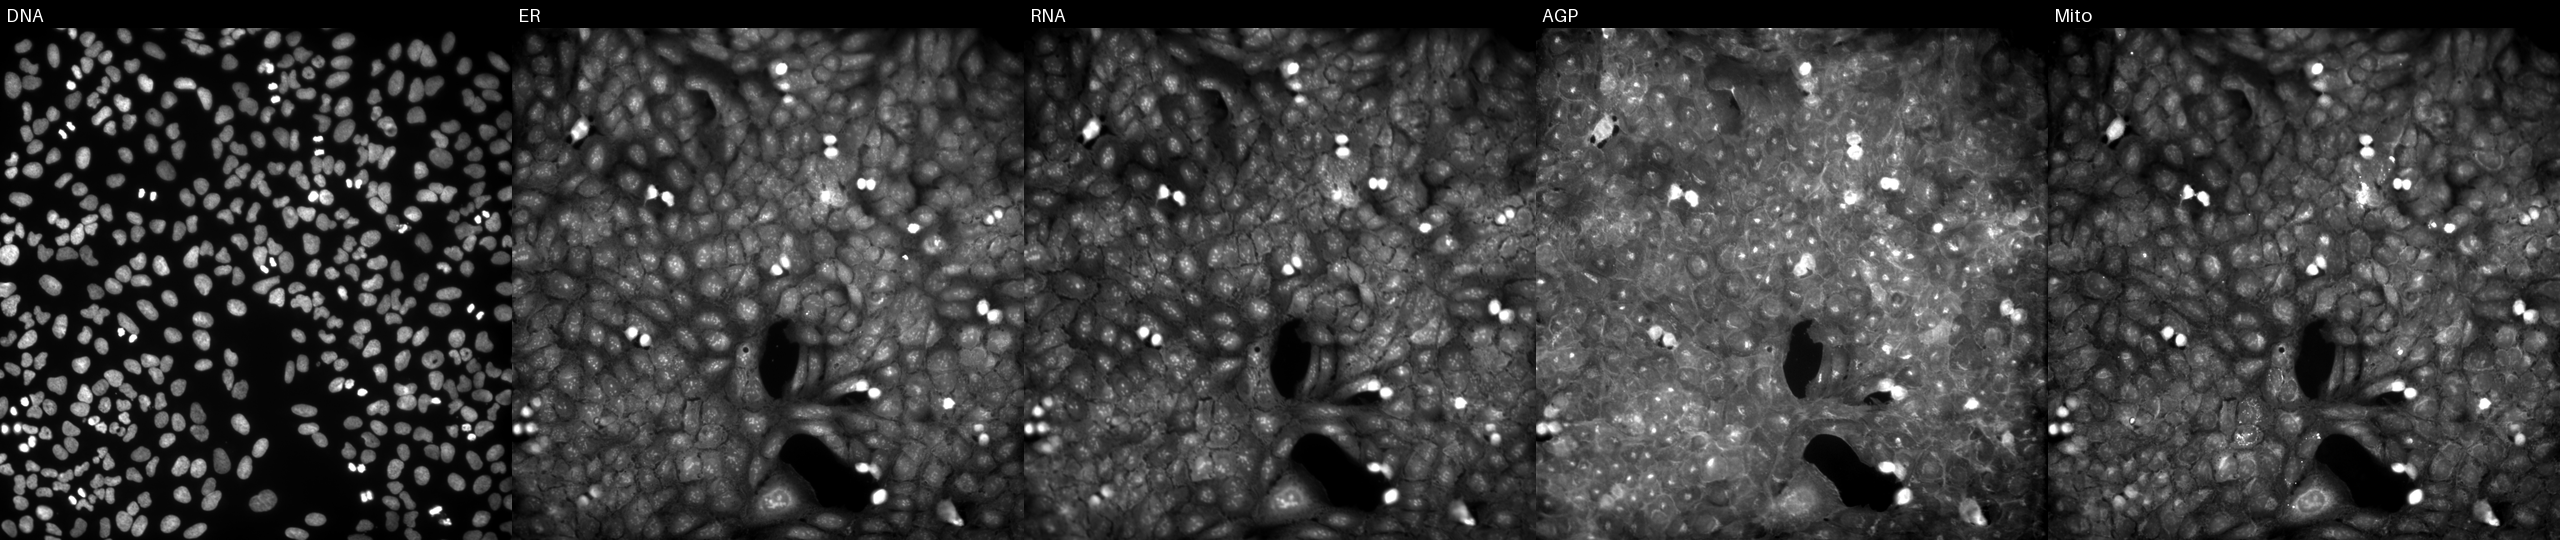
JUMP Cell Painting — COMPOUND plate. U2OS cells exposed to a small-molecule compound (JUMP id JCP2022_104352). From left to right: DNA, ER, RNA, AGP, and Mito.